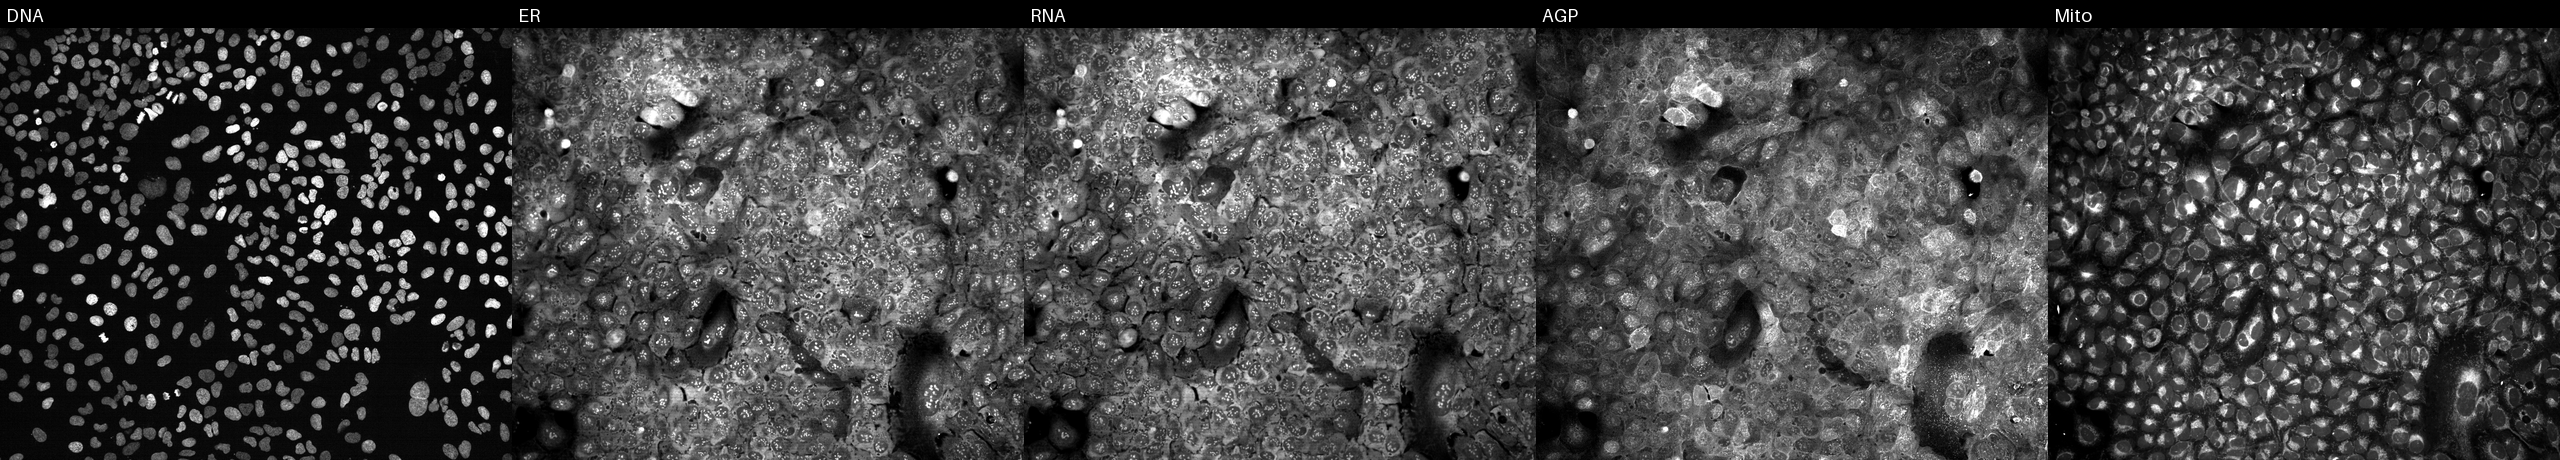
Panels show, left to right, DNA, ER, RNA, AGP, and Mito. U2OS osteosarcoma cells with ANGPT1 knocked out by CRISPR (JUMP id JCP2022_800454). Cell Painting assay, JUMP-CP dataset.